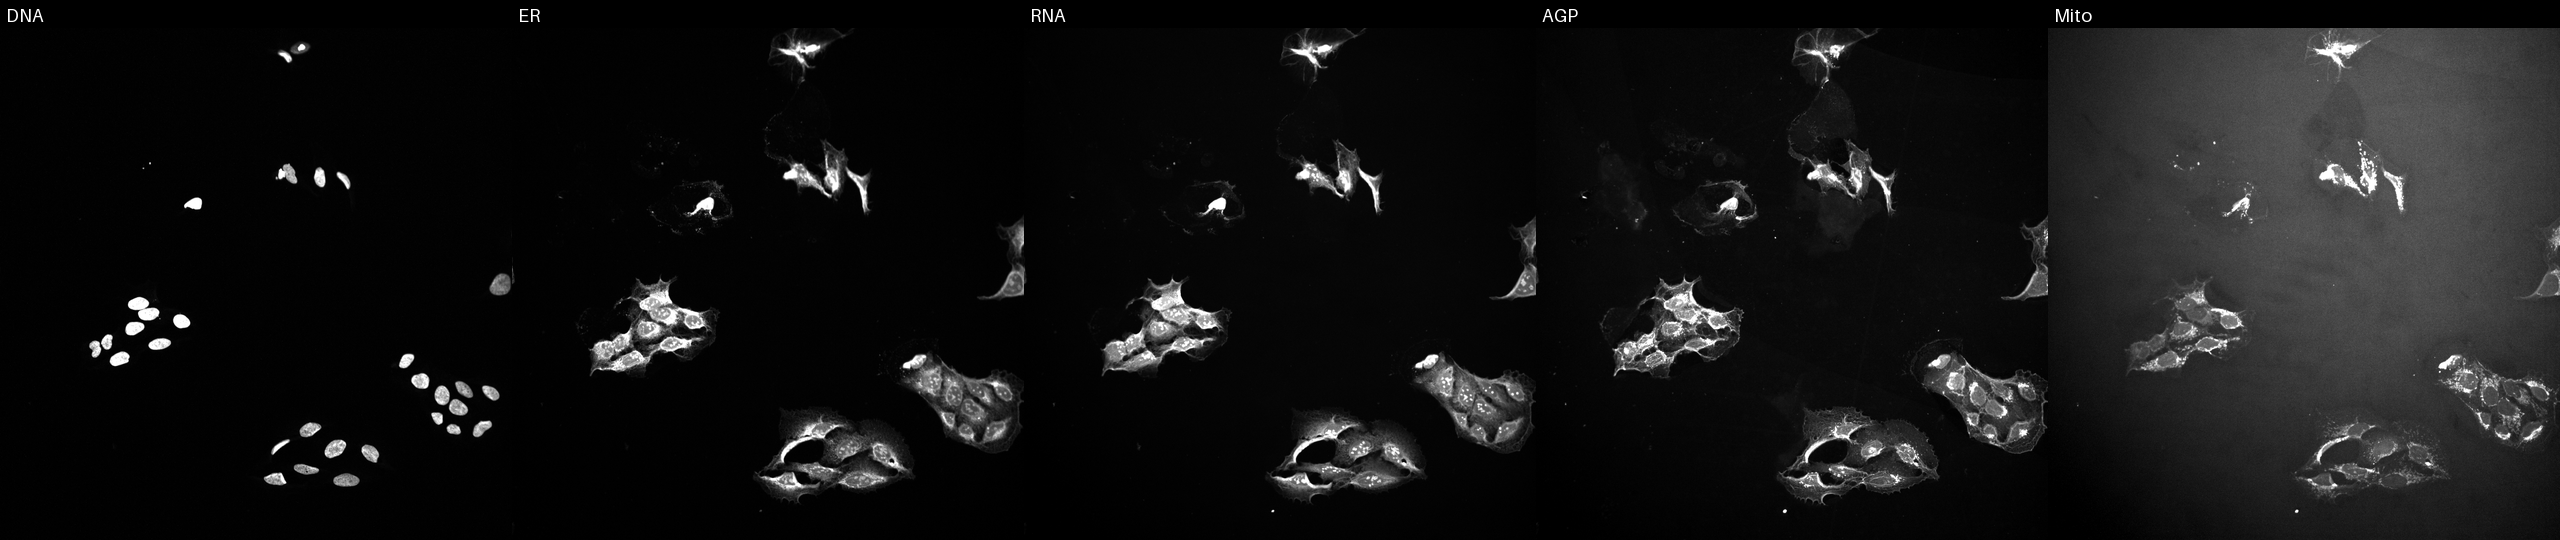
JUMP Cell Painting — TARGET2 plate. U2OS cells exposed to a small-molecule compound [SMILES: CC1(C)C(=O)N=C2c3ccccc3C(=O)C(=O)C21]. The five panels, left to right, show DNA (nuclei); ER (endoplasmic reticulum); RNA (nucleoli and cytoplasmic RNA); AGP (actin cytoskeleton, Golgi, and plasma membrane); Mito (mitochondria).